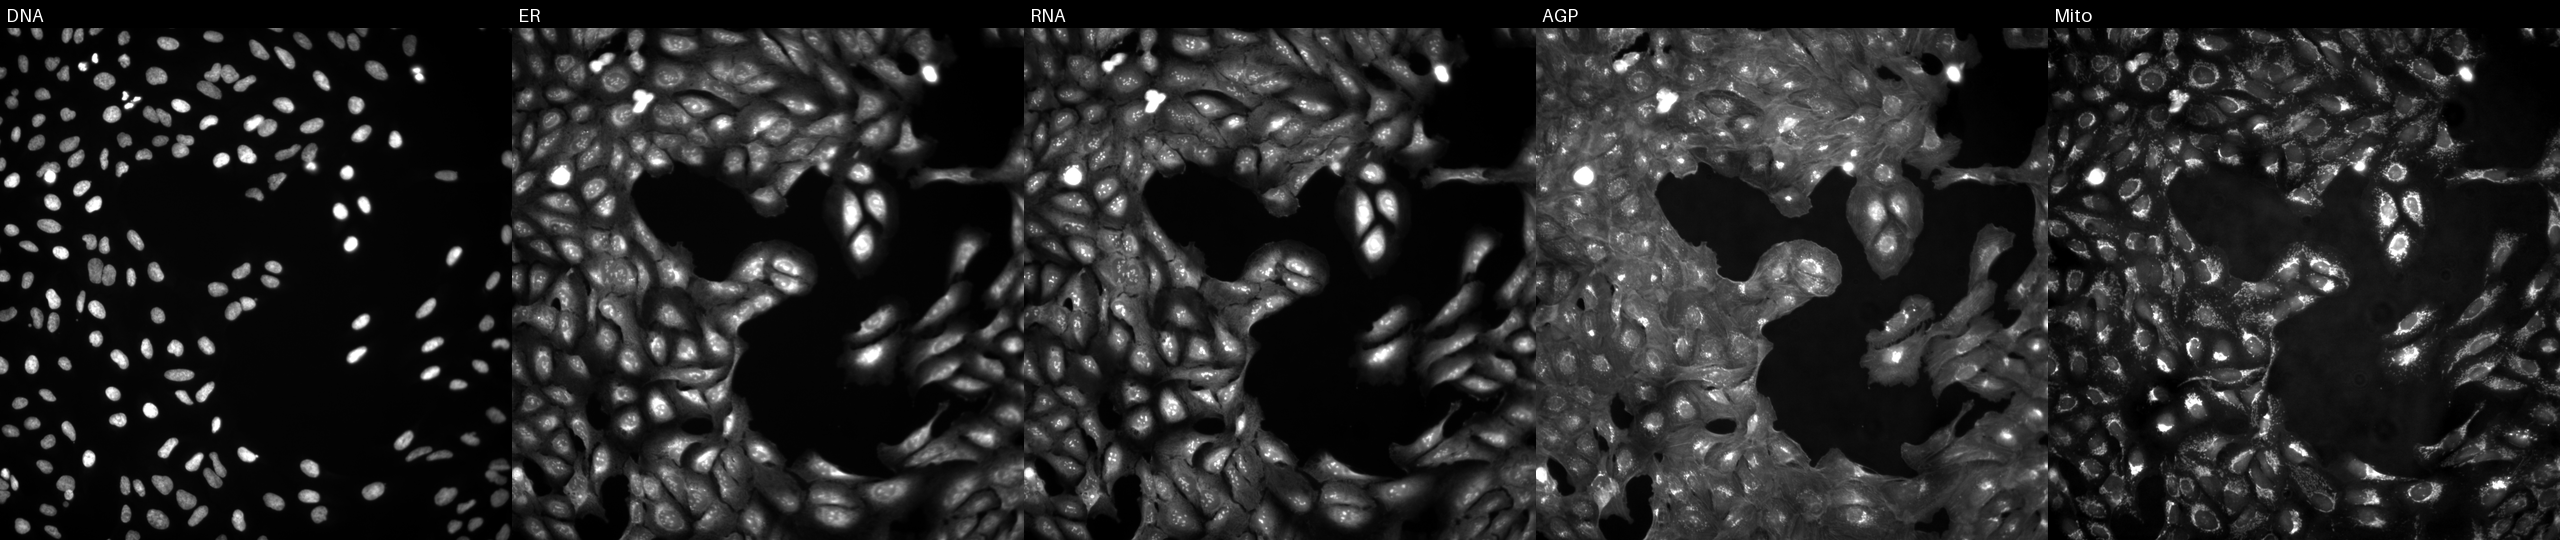
Five-channel Cell Painting image of U2OS cells untreated (empty-well control) (JUMP id JCP2022_999999). The five panels, left to right, show DNA (nuclei); ER (endoplasmic reticulum); RNA (nucleoli and cytoplasmic RNA); AGP (actin cytoskeleton, Golgi, and plasma membrane); Mito (mitochondria). Source 4, plate BR00123946, well J22.